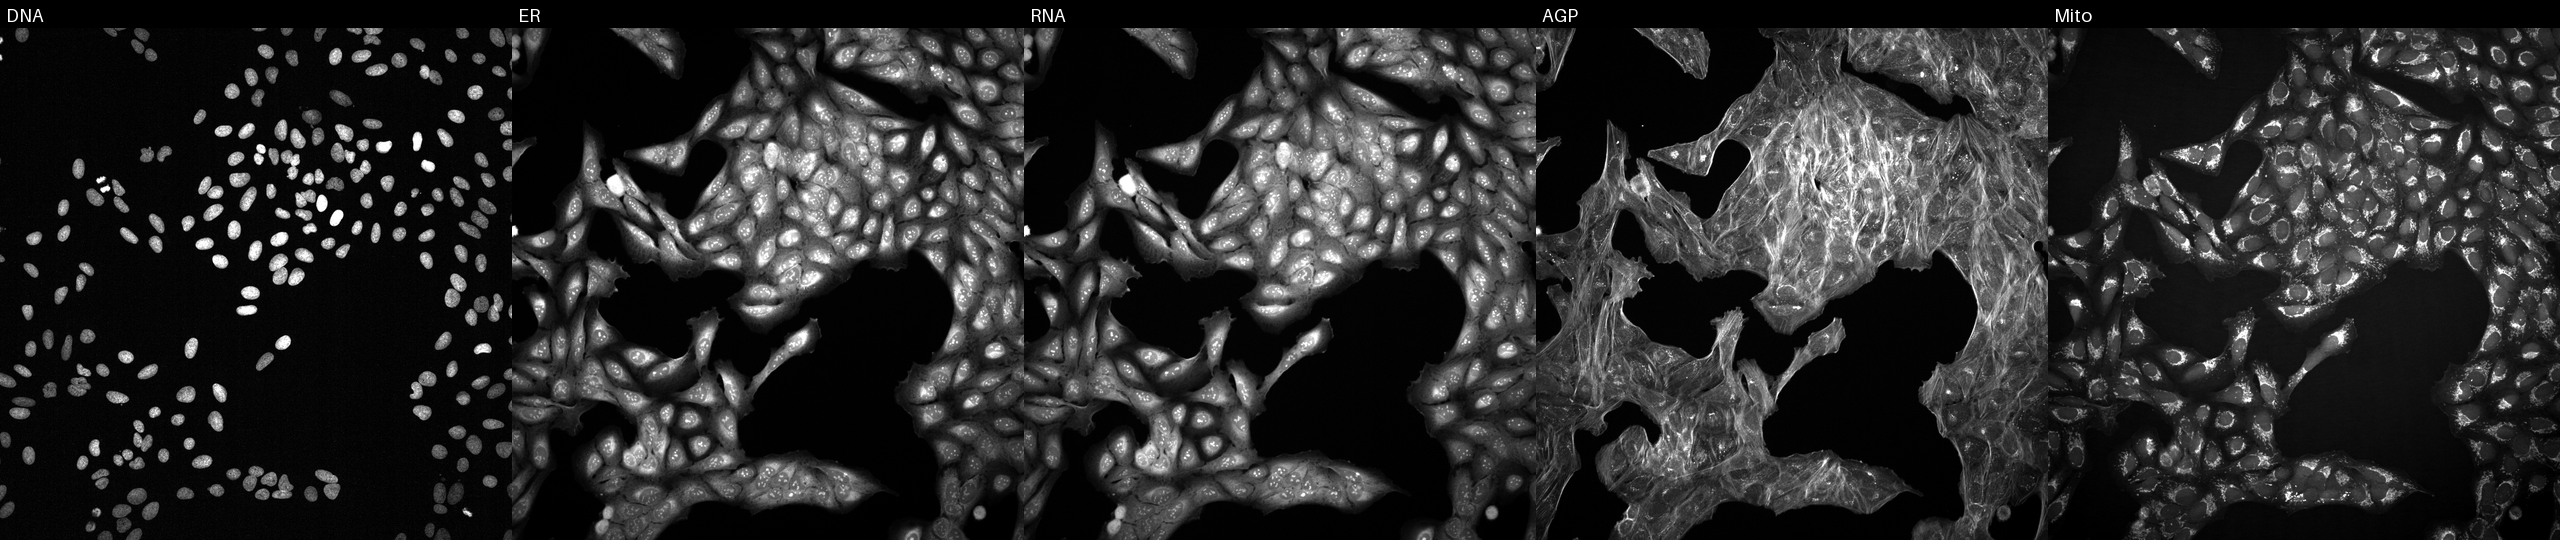
U2OS cells, Cell Painting assay, perturbed with a small-molecule compound (JUMP id JCP2022_034137). The five panels, left to right, show Hoechst 33342, concanavalin A, SYTO 14, phalloidin and WGA, MitoTracker. Each panel is percentile-stretched 16-bit fluorescence.